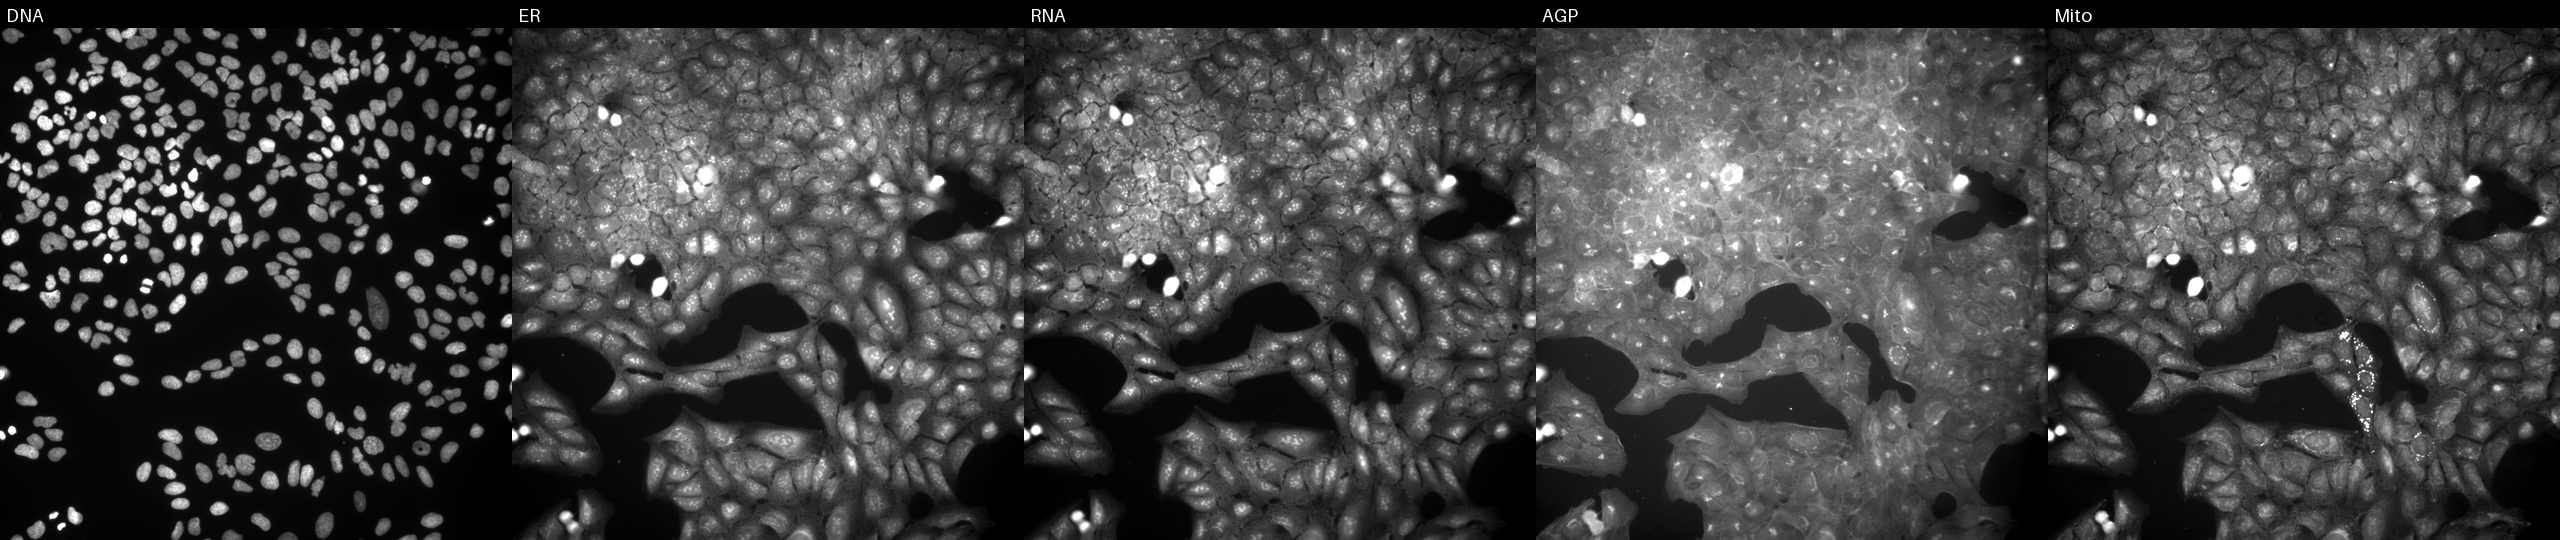
Five-channel Cell Painting image of U2OS cells treated with a small-molecule compound (InChIKey PZGWUROEALRBFV-UHFFFAOYSA-N). Panels show, left to right, DNA (nuclei); ER (endoplasmic reticulum); RNA (nucleoli and cytoplasmic RNA); AGP (actin cytoskeleton, Golgi, and plasma membrane); Mito (mitochondria).